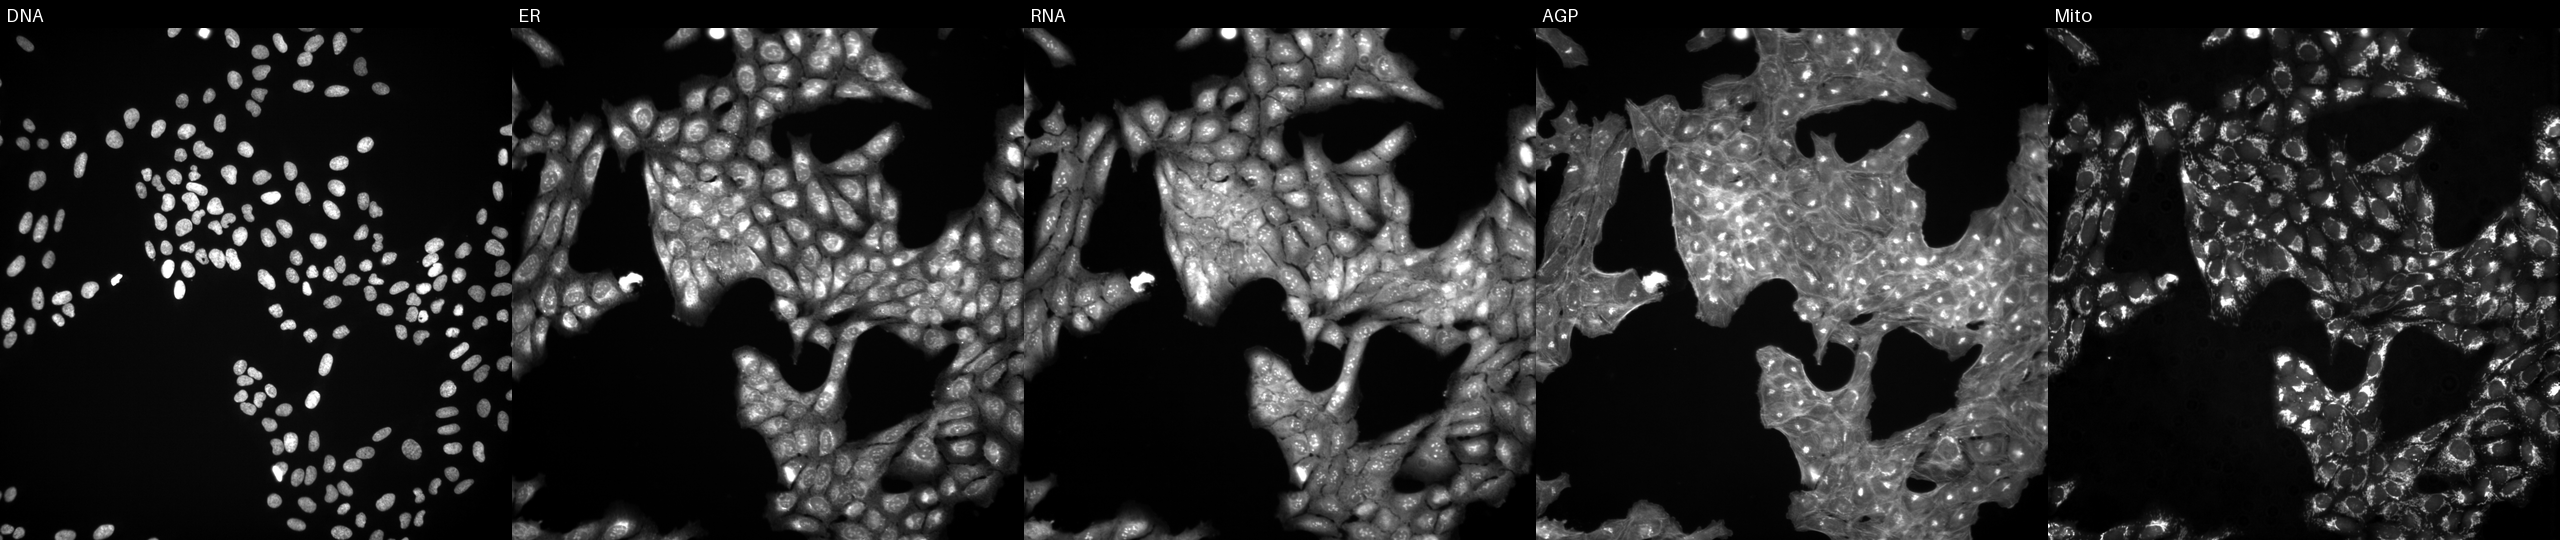
U2OS cells, Cell Painting assay, exposed to a small-molecule compound (InChIKey IYAYHZZWYNXHEQ-UHFFFAOYSA-N) (JUMP id JCP2022_038096). Panels show, left to right, Hoechst 33342, concanavalin A, SYTO 14, phalloidin and WGA, MitoTracker. Each panel is percentile-stretched 16-bit fluorescence.